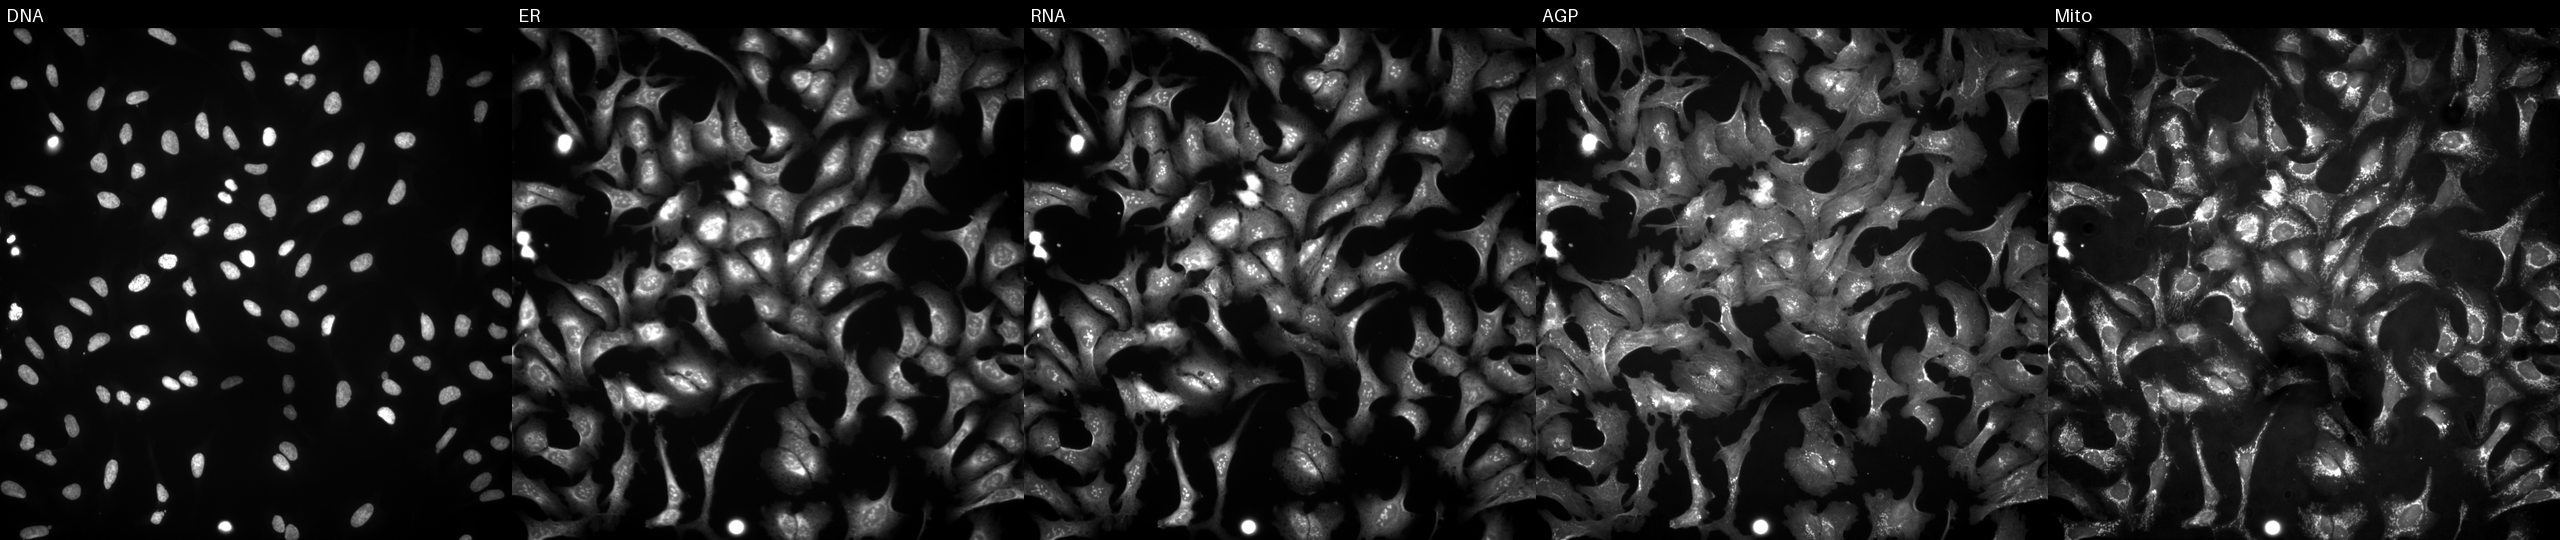
U2OS cells, Cell Painting assay, overexpressing PPP1R16B via ORF transduction (JUMP id JCP2022_907462). Panels show, left to right, Hoechst 33342, concanavalin A, SYTO 14, phalloidin and WGA, MitoTracker. Each panel is percentile-stretched 16-bit fluorescence. Source 4, plate BR00124790, well J14.